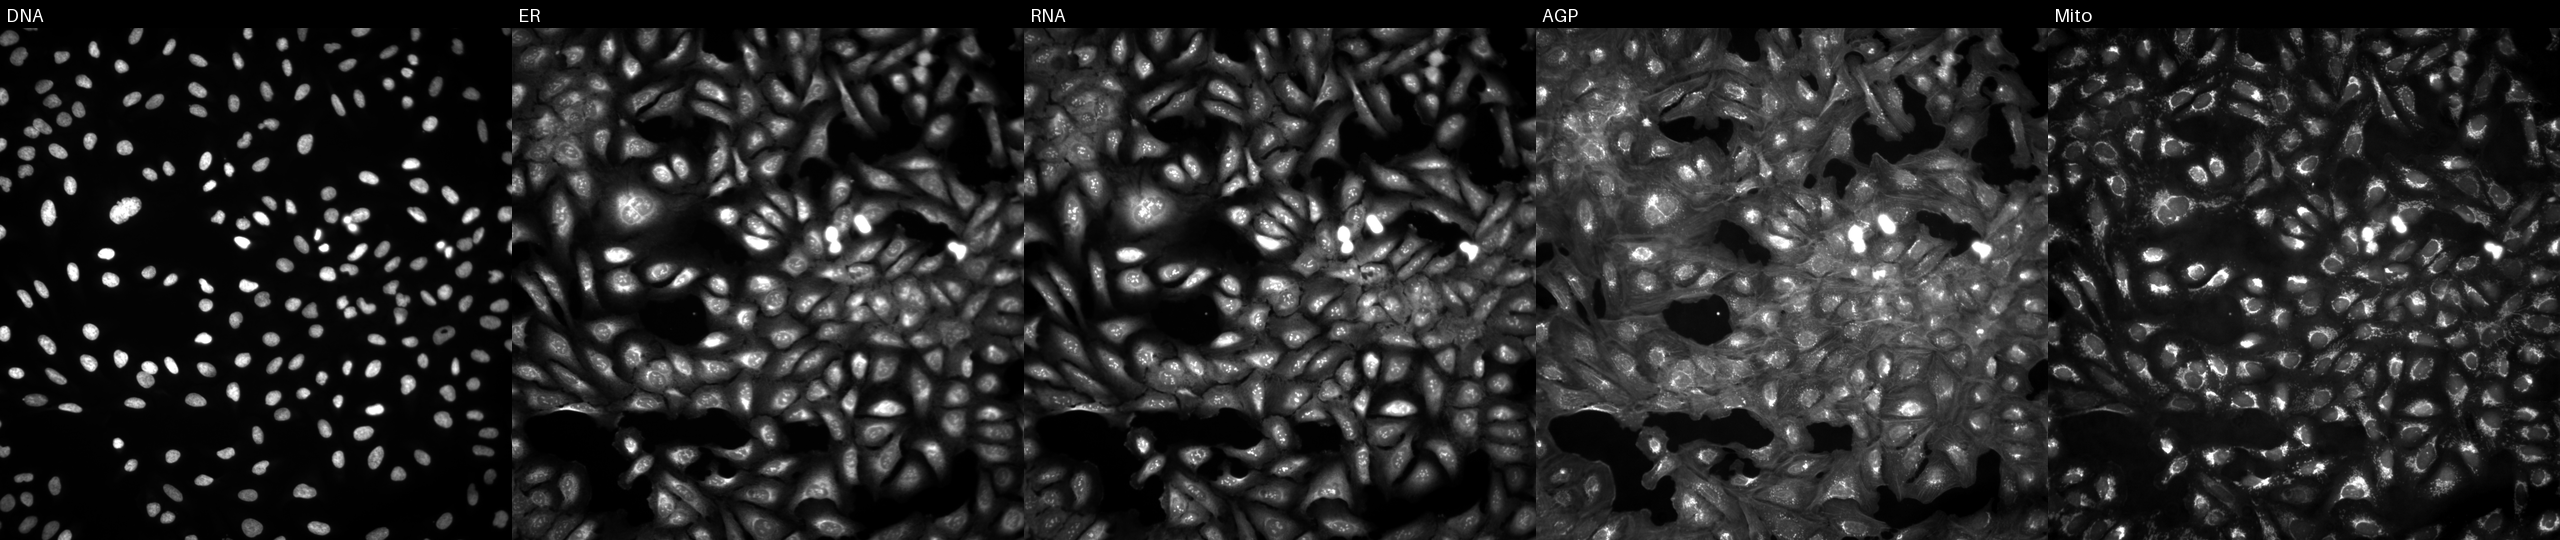
U2OS cells, Cell Painting assay, in an empty control well (no perturbation) (JUMP id JCP2022_999999). Channels (left→right): DNA, ER, RNA, AGP, and Mito. Each panel is percentile-stretched 16-bit fluorescence. Source 4, plate BR00124793, well D22.